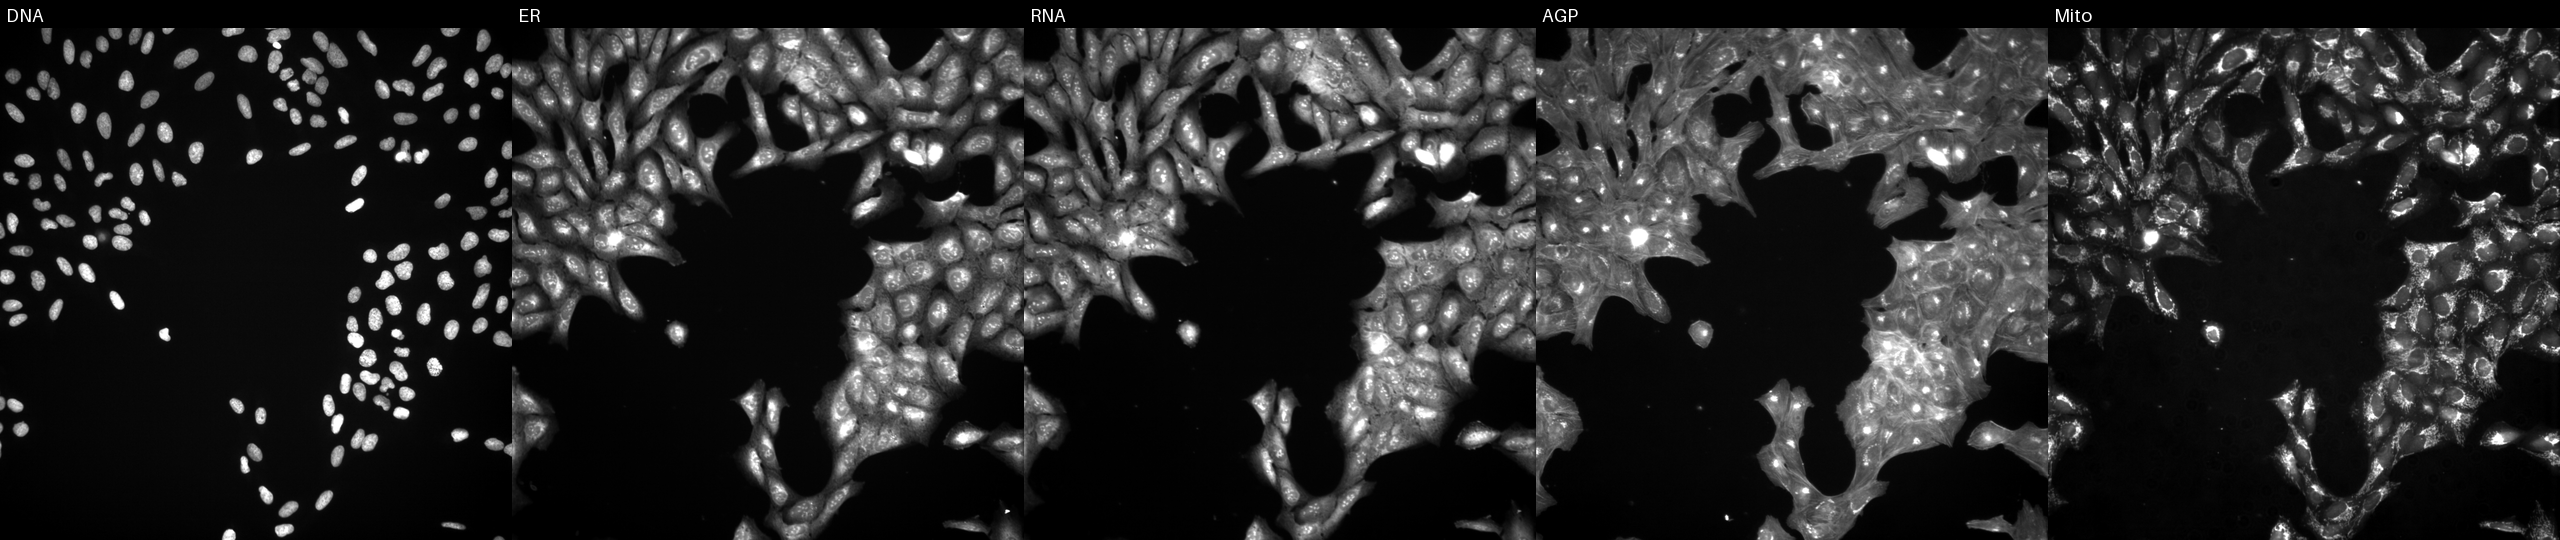
U2OS cells, Cell Painting assay, treated with a small-molecule compound (InChIKey ALOBUEHUHMBRLE-UHFFFAOYSA-N) (JUMP id JCP2022_002206). The five panels, left to right, show Hoechst 33342, concanavalin A, SYTO 14, phalloidin and WGA, MitoTracker. Each panel is percentile-stretched 16-bit fluorescence. Source 3, plate JCPQC052, well K20.